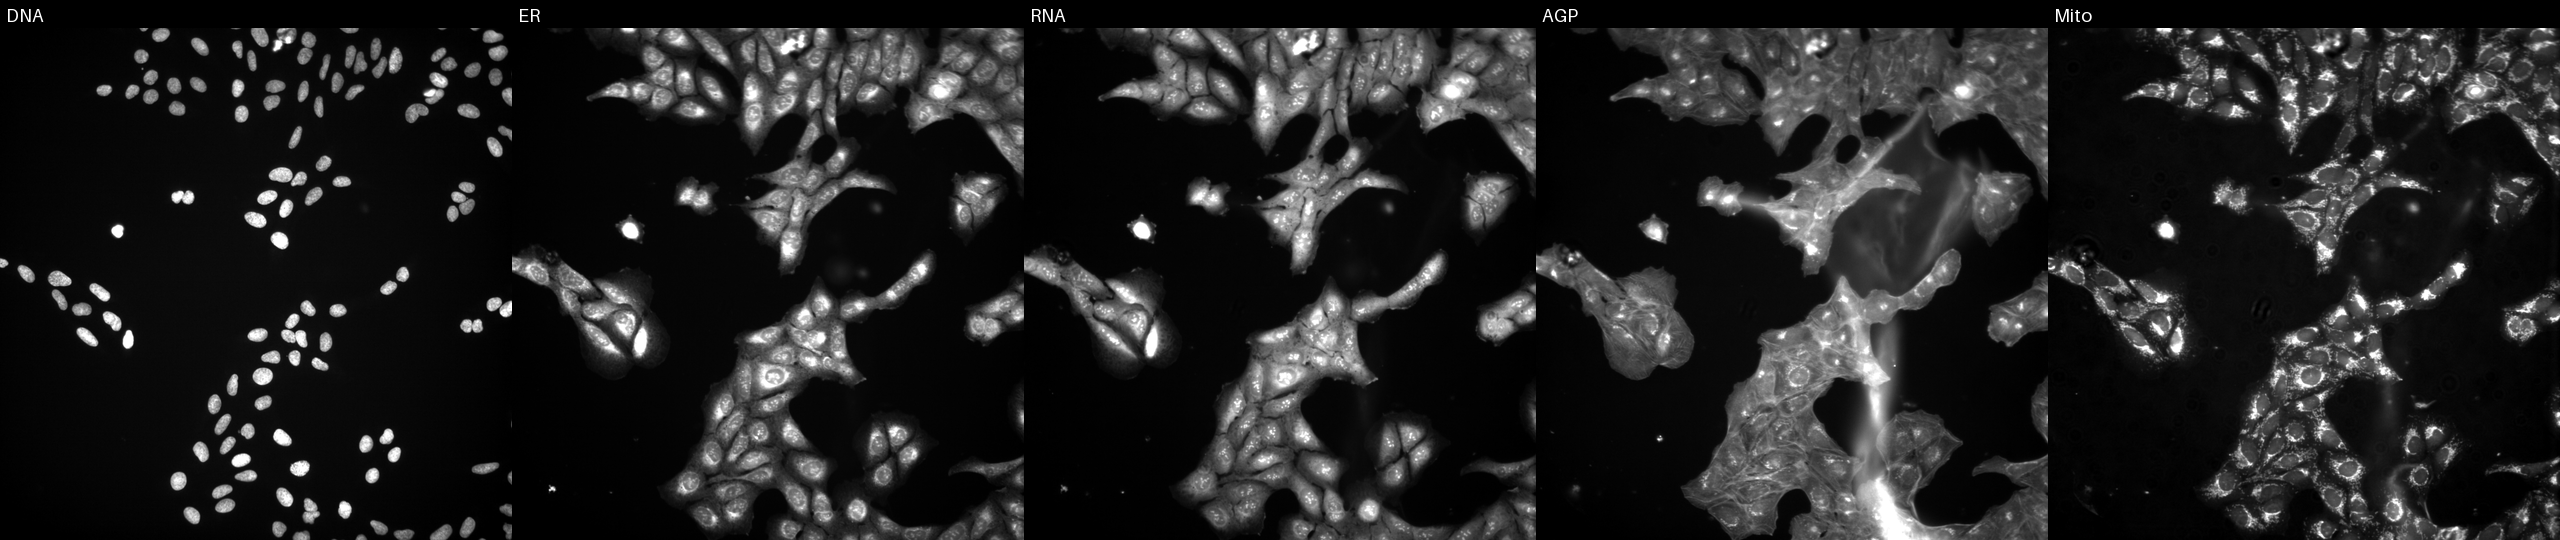
JUMP Cell Painting — COMPOUND plate. U2OS cells perturbed with a small-molecule compound (InChIKey JCMAWEYAQSMUBN-UHFFFAOYSA-N) (JUMP id JCP2022_038873). Channels (left→right): DNA, ER, RNA, AGP, and Mito. Source 3, plate BR5867a3, well B21.